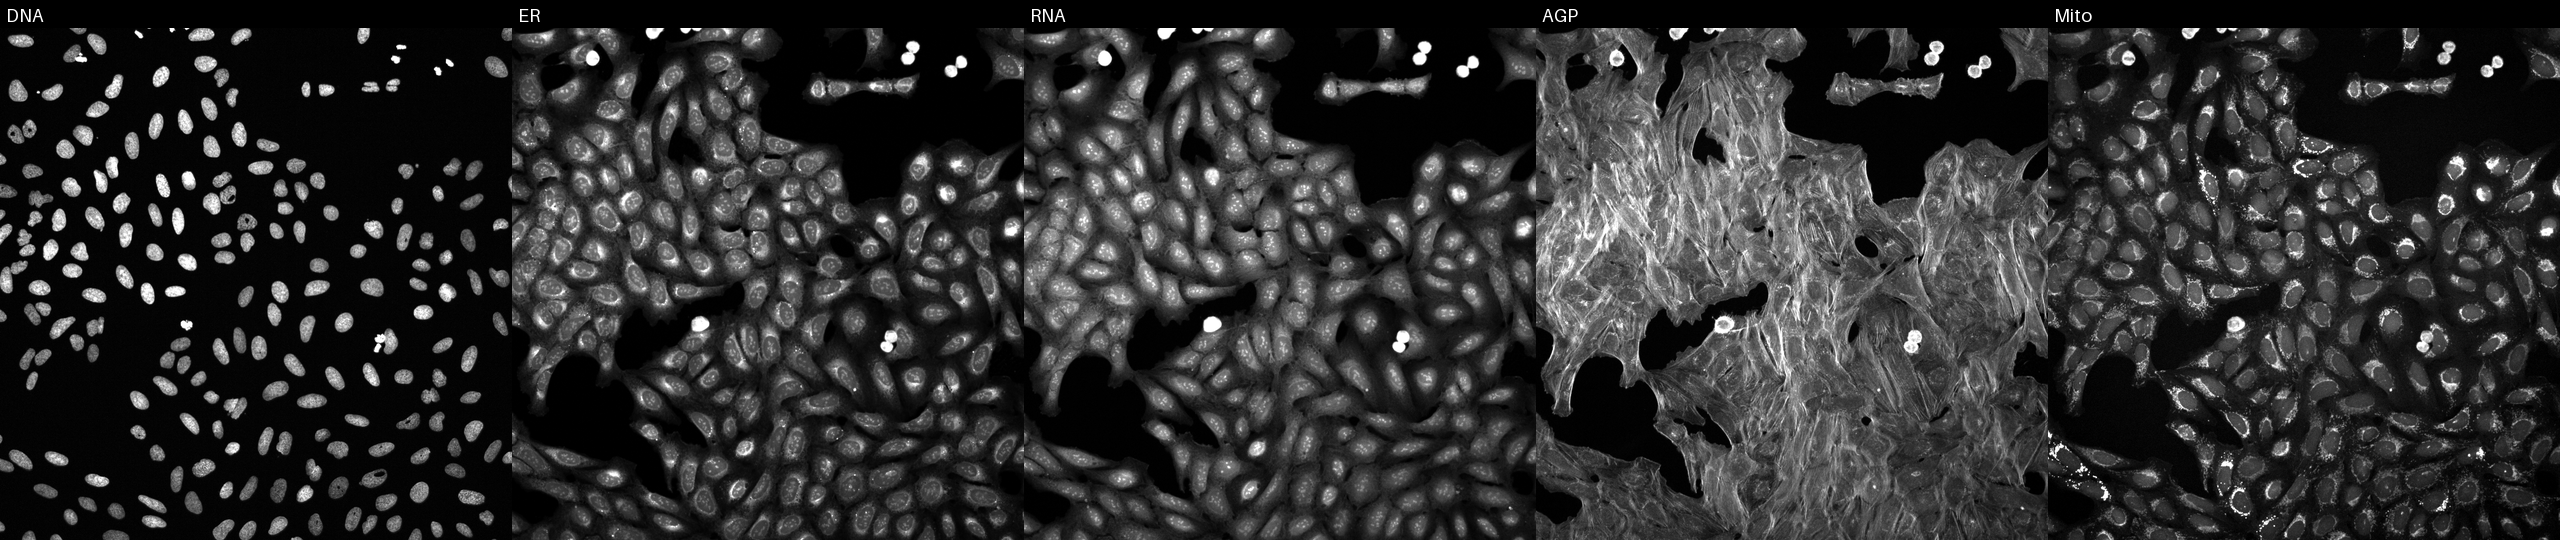
Panels show, left to right, DNA (nuclei); ER (endoplasmic reticulum); RNA (nucleoli and cytoplasmic RNA); AGP (actin cytoskeleton, Golgi, and plasma membrane); Mito (mitochondria). U2OS osteosarcoma cells exposed to a small-molecule compound (InChIKey IIXWYSCJSQVBQM-UHFFFAOYSA-N) (JUMP id JCP2022_035351). Cell Painting assay, JUMP-CP dataset. Source 6, plate 110000293081, well N15.